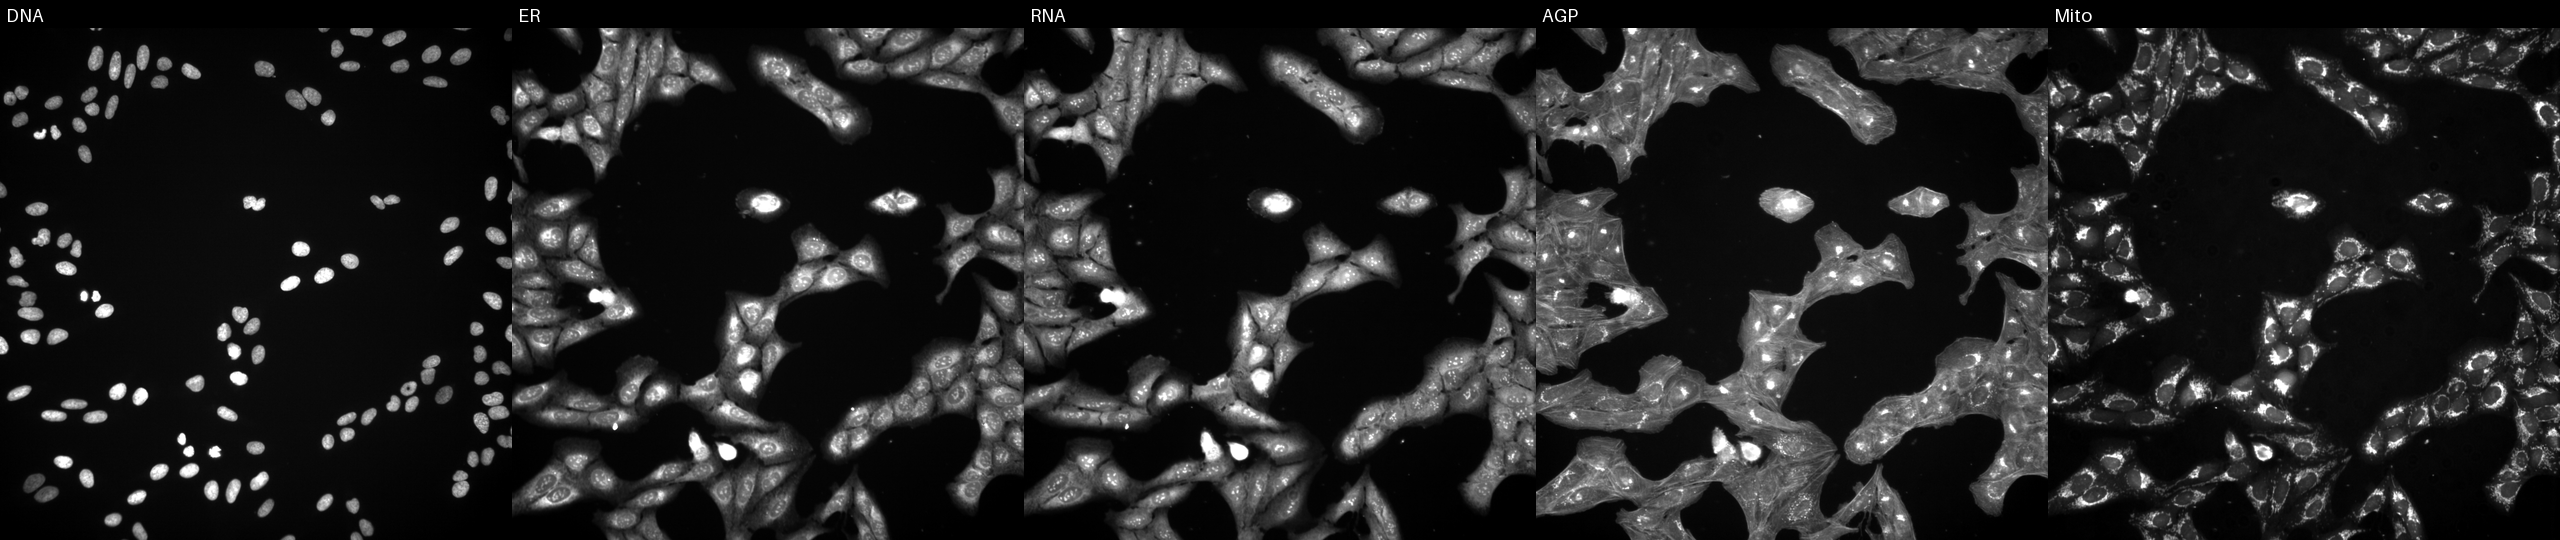
The five panels, left to right, show DNA, ER, RNA, AGP, and Mito. U2OS osteosarcoma cells exposed to a small-molecule compound (InChIKey CUIHSIWYWATEQL-UHFFFAOYSA-N) [SMILES: Cc1ccc(N=c2nc(N(C)c3ccc4c(C)n(C)nc4c3)cc[nH]2)cc1S(N)(=O)=O]. Cell Painting assay, JUMP-CP dataset. Source 3, plate JCPQC052, well I17.